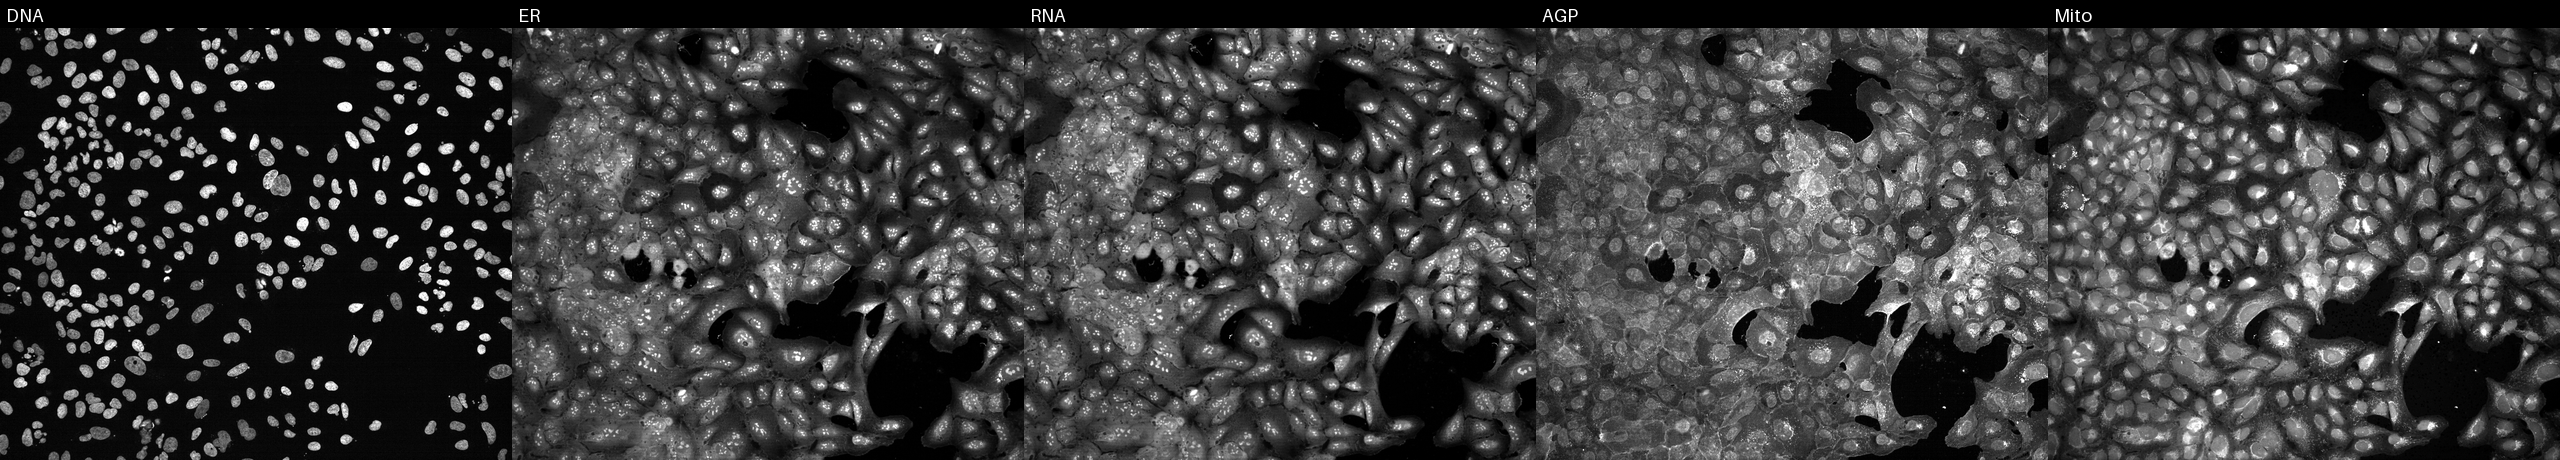
High-content fluorescence microscopy (Cell Painting). Cell line: U2OS. Perturbation: with CRY2 knocked out by CRISPR (JUMP id JCP2022_801517). Panels show, left to right, DNA, ER, RNA, AGP, and Mito. Source 13, plate CP-CC9-R1-02, well A10.